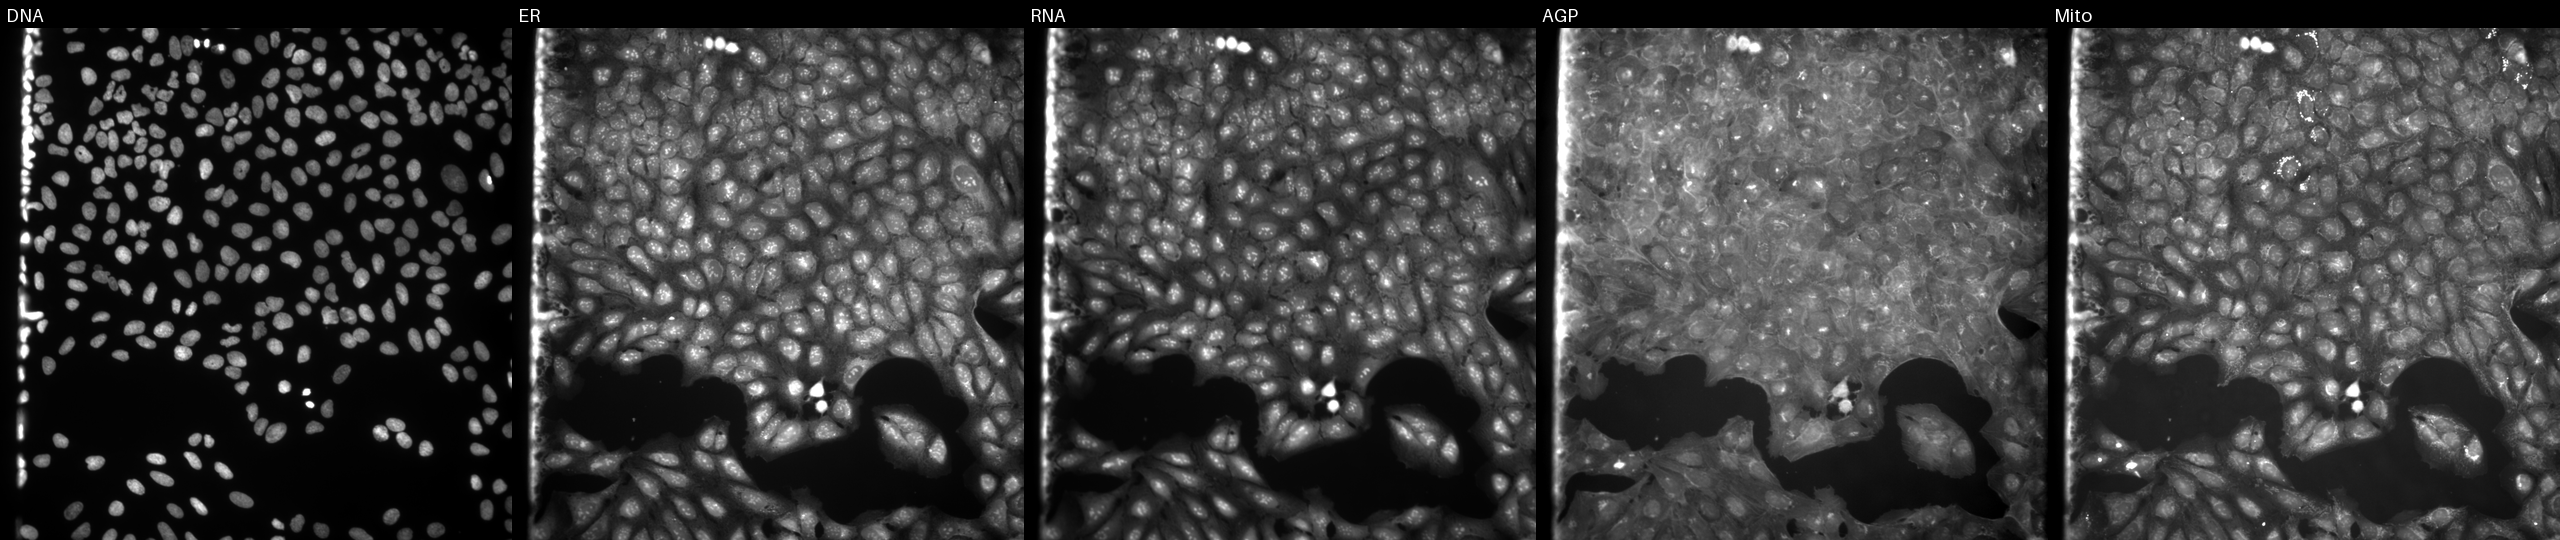
High-content fluorescence microscopy (Cell Painting). Cell line: U2OS. Perturbation: exposed to a small-molecule compound (InChIKey ISKKHUSIKPRBKI-UHFFFAOYSA-N) [SMILES: Cc1cc(N2CCN(S(=O)(=O)c3ccc(Cl)cc3)CC2)c2ccccc2n1]. From left to right: DNA, ER, RNA, AGP, and Mito.